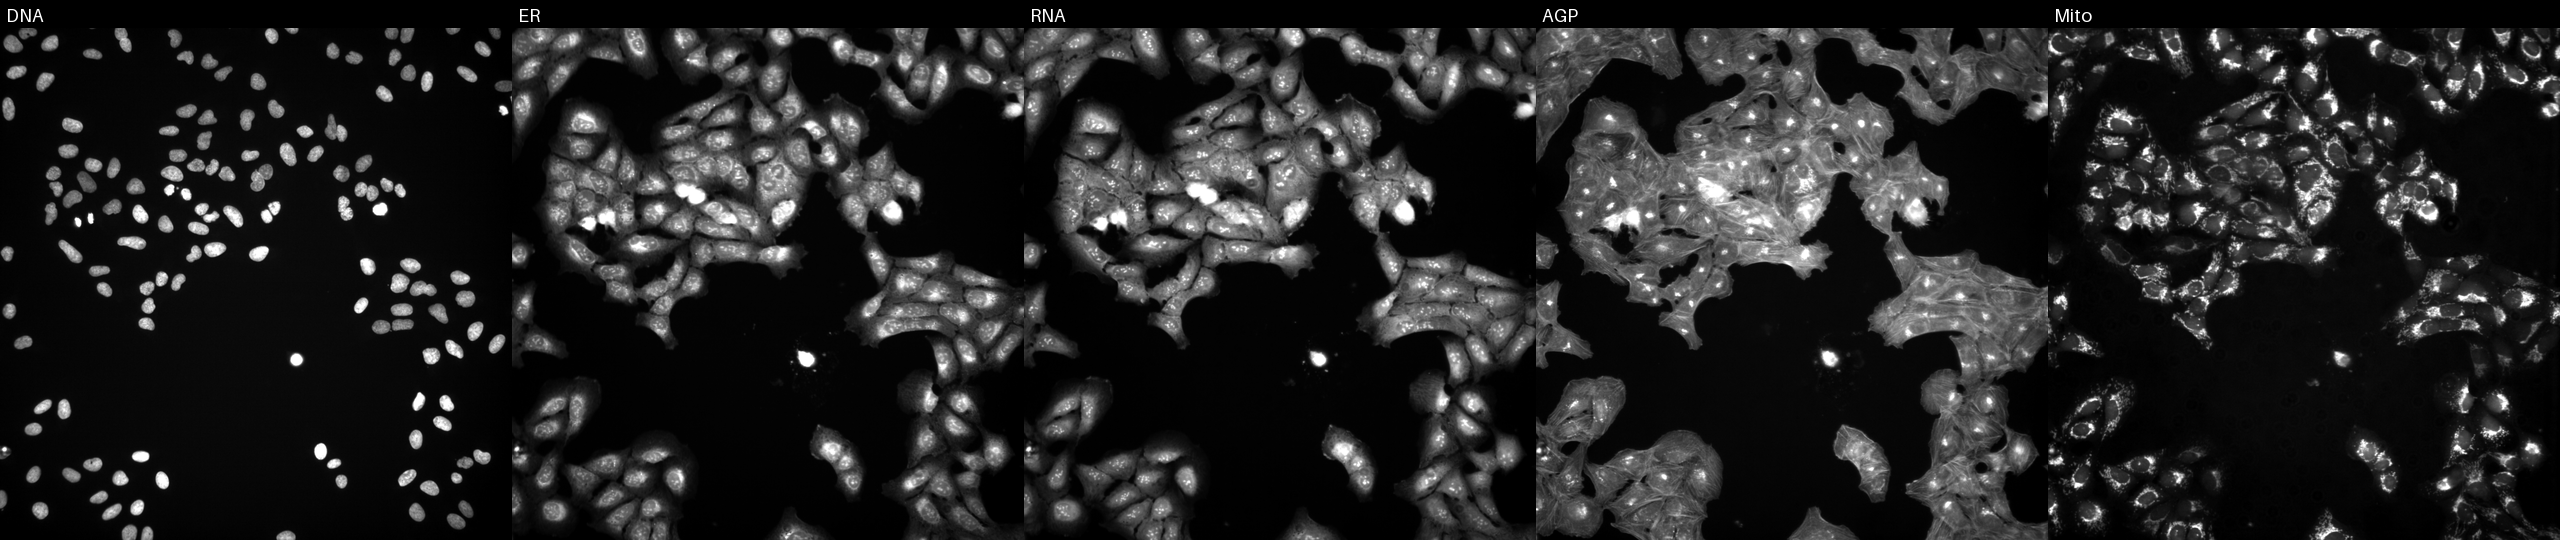
U2OS cells, Cell Painting assay, exposed to a small-molecule compound (InChIKey NYNZQNWKBKUAII-UHFFFAOYSA-N) [SMILES: O=C(Nc1cnn2ccc(N3CCCC3c3cc(F)ccc3F)nc12)N1CCC(O)C1]. Channels (left→right): Hoechst 33342, concanavalin A, SYTO 14, phalloidin and WGA, MitoTracker. Each panel is percentile-stretched 16-bit fluorescence.